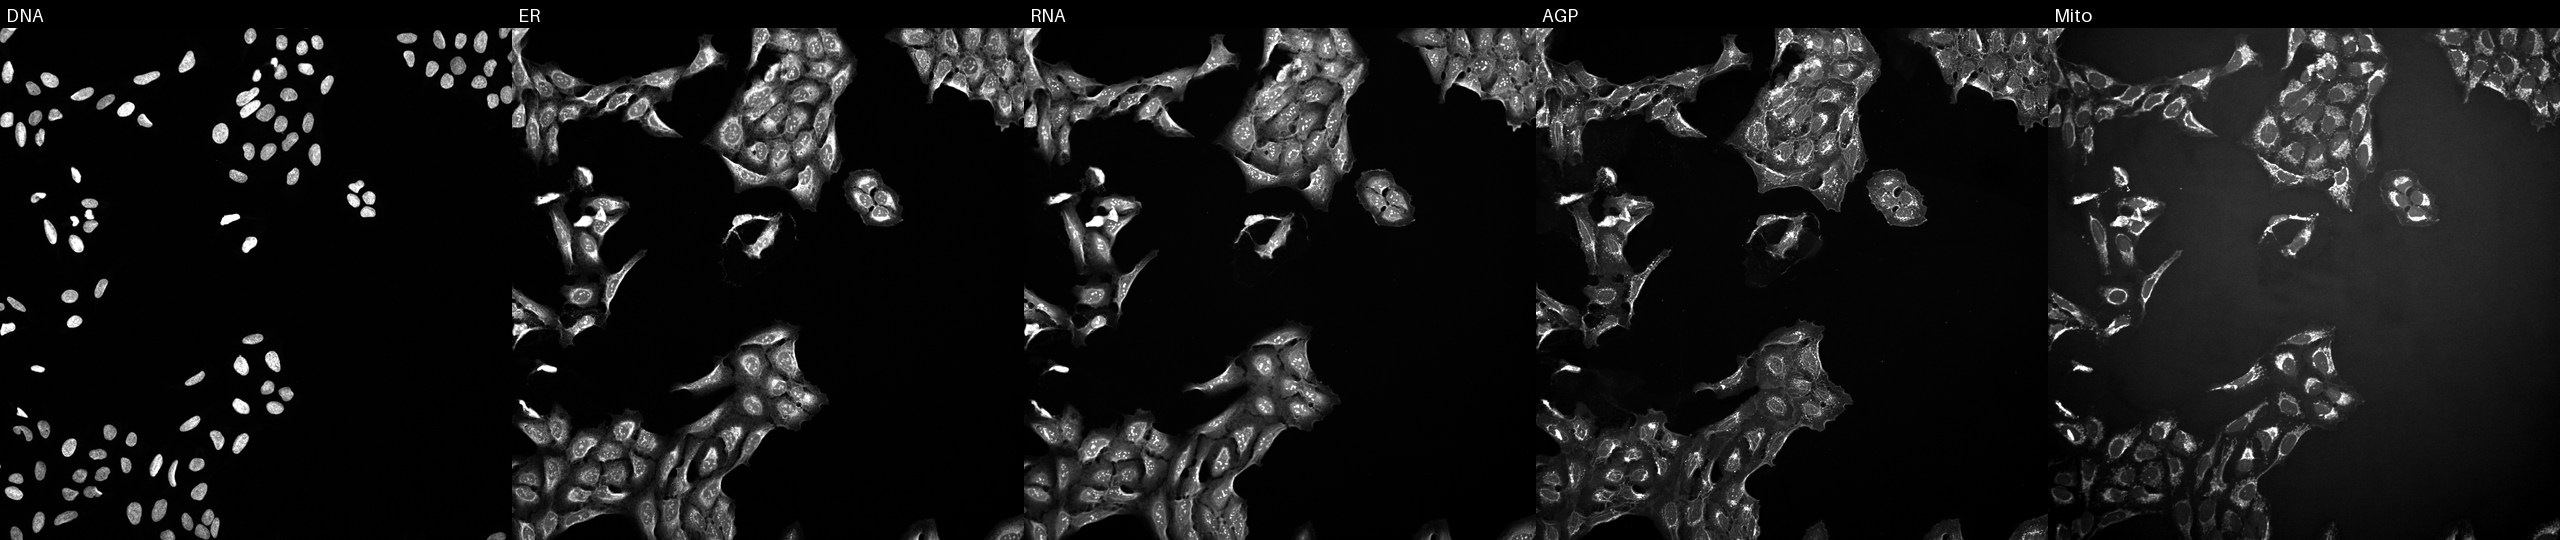
High-content fluorescence microscopy (Cell Painting). Cell line: U2OS. Perturbation: exposed to a small-molecule compound [SMILES: OC(CN1CCNCC1)Cn1c2ccc(Br)cc2c2cc(Br)ccc21]. Channels (left→right): DNA, ER, RNA, AGP, and Mito.